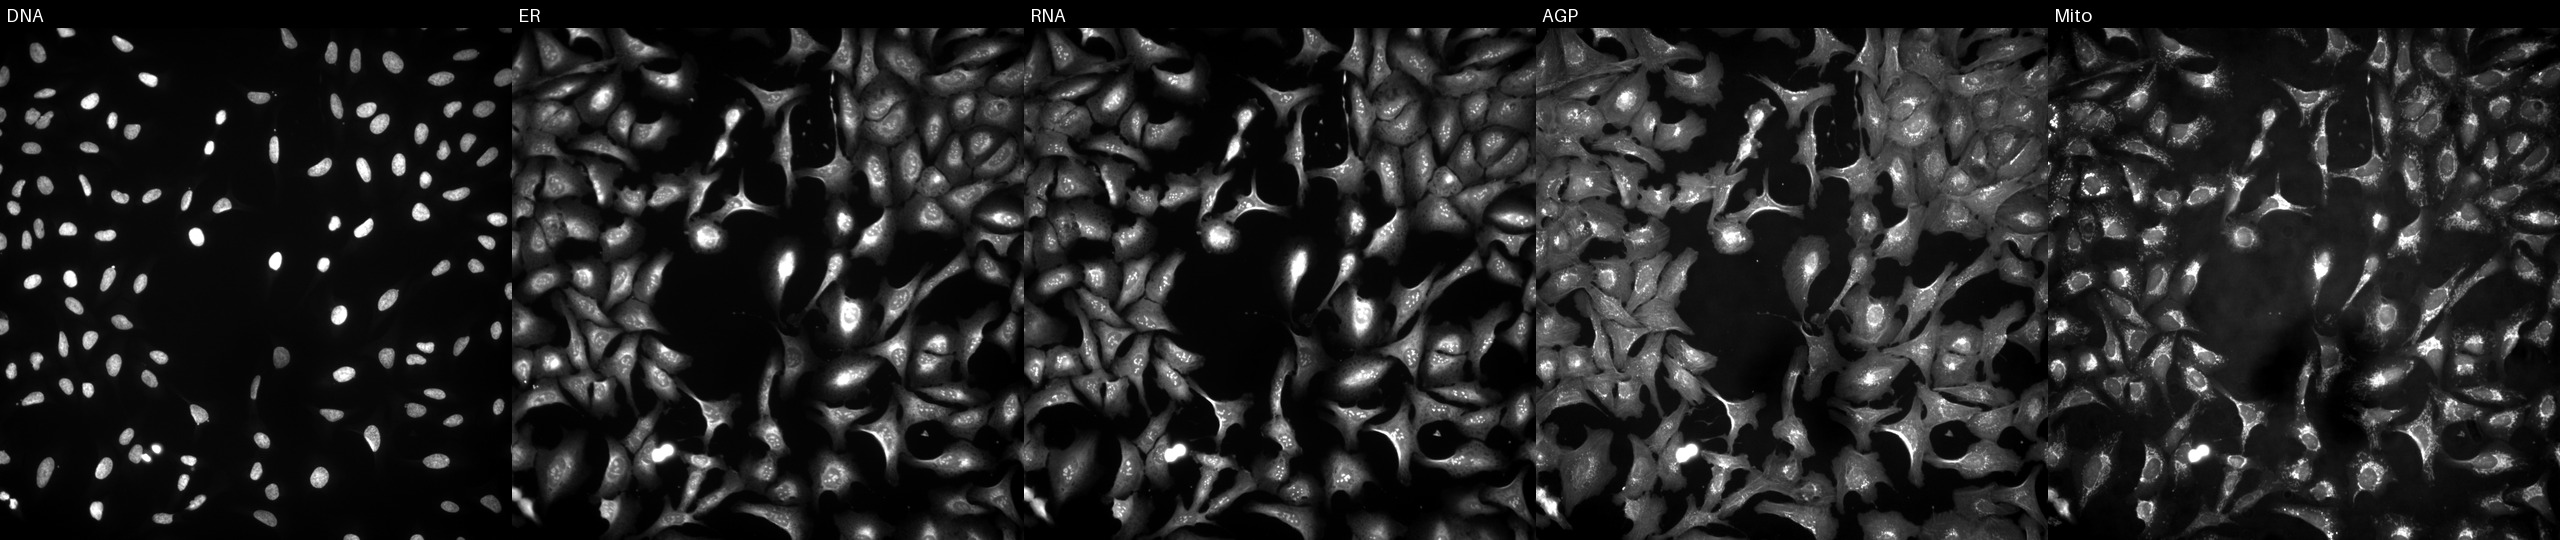
Panels show, left to right, Hoechst 33342, concanavalin A, SYTO 14, phalloidin and WGA, MitoTracker. U2OS osteosarcoma cells transduced with an ORF construct for ZBED4 (JUMP id JCP2022_907017). Cell Painting assay, JUMP-CP dataset. Source 4, plate BR00124790, well H04.